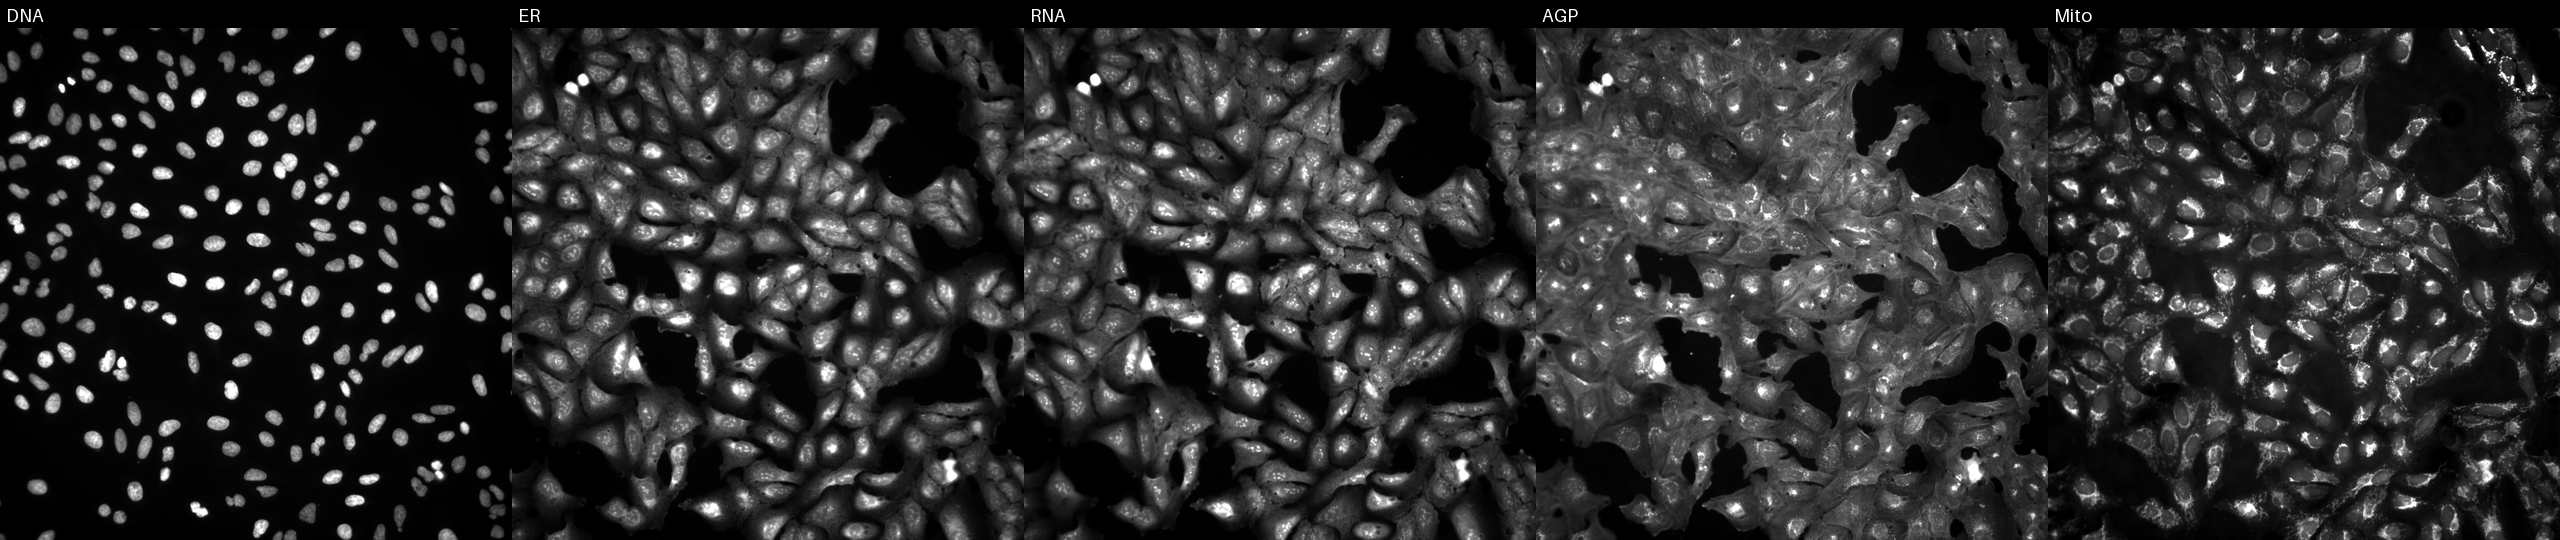
This image strip shows the five Cell Painting channels for a single field of U2OS cells in an empty control well (no perturbation). The five panels, left to right, show DNA (nuclei); ER (endoplasmic reticulum); RNA (nucleoli and cytoplasmic RNA); AGP (actin cytoskeleton, Golgi, and plasma membrane); Mito (mitochondria). Source 4, plate BR00123946, well F22.